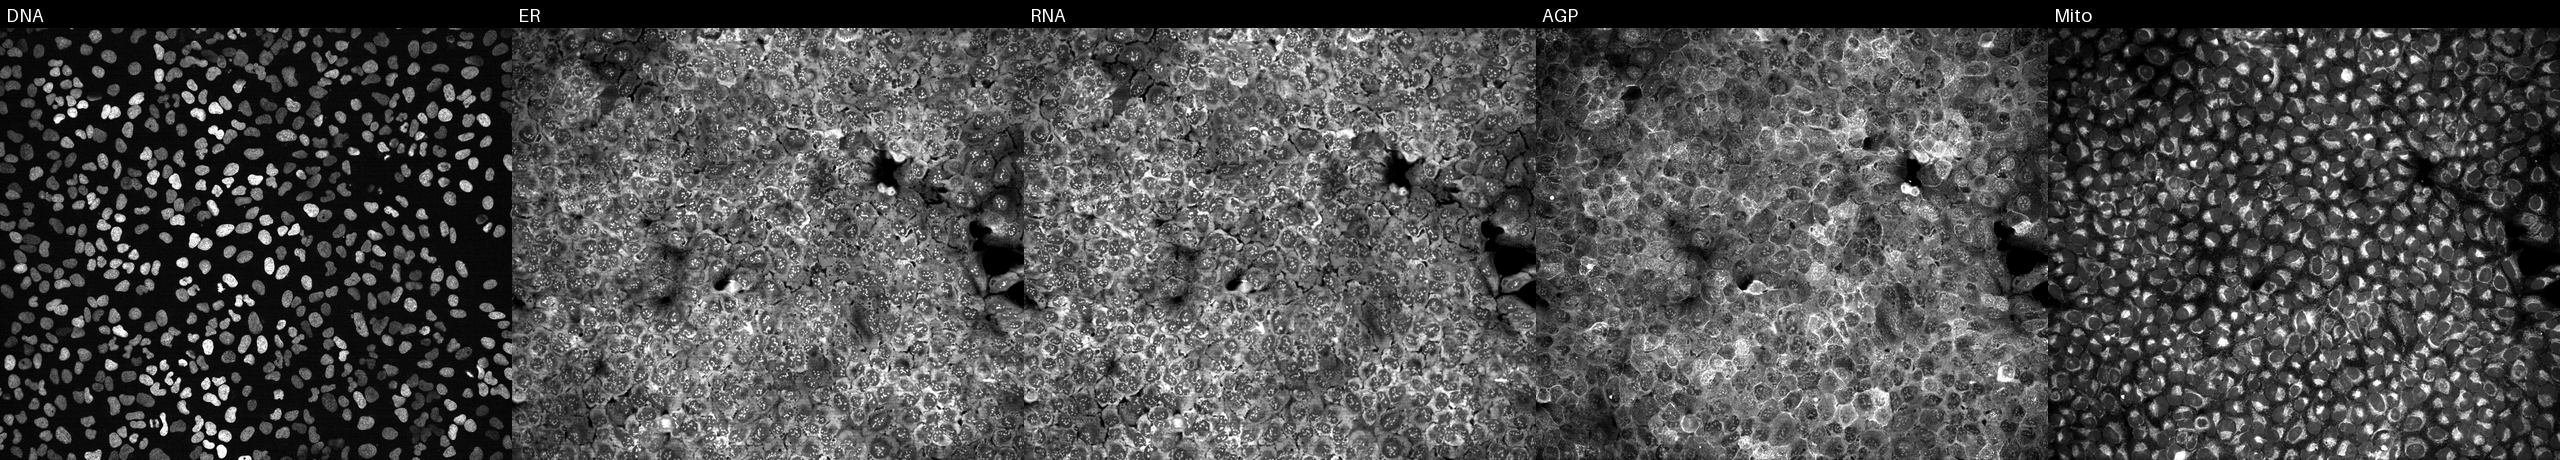
Panels show, left to right, Hoechst 33342, concanavalin A, SYTO 14, phalloidin and WGA, MitoTracker. U2OS osteosarcoma cells with a non-targeting CRISPR guide (negative control). Cell Painting assay, JUMP-CP dataset.